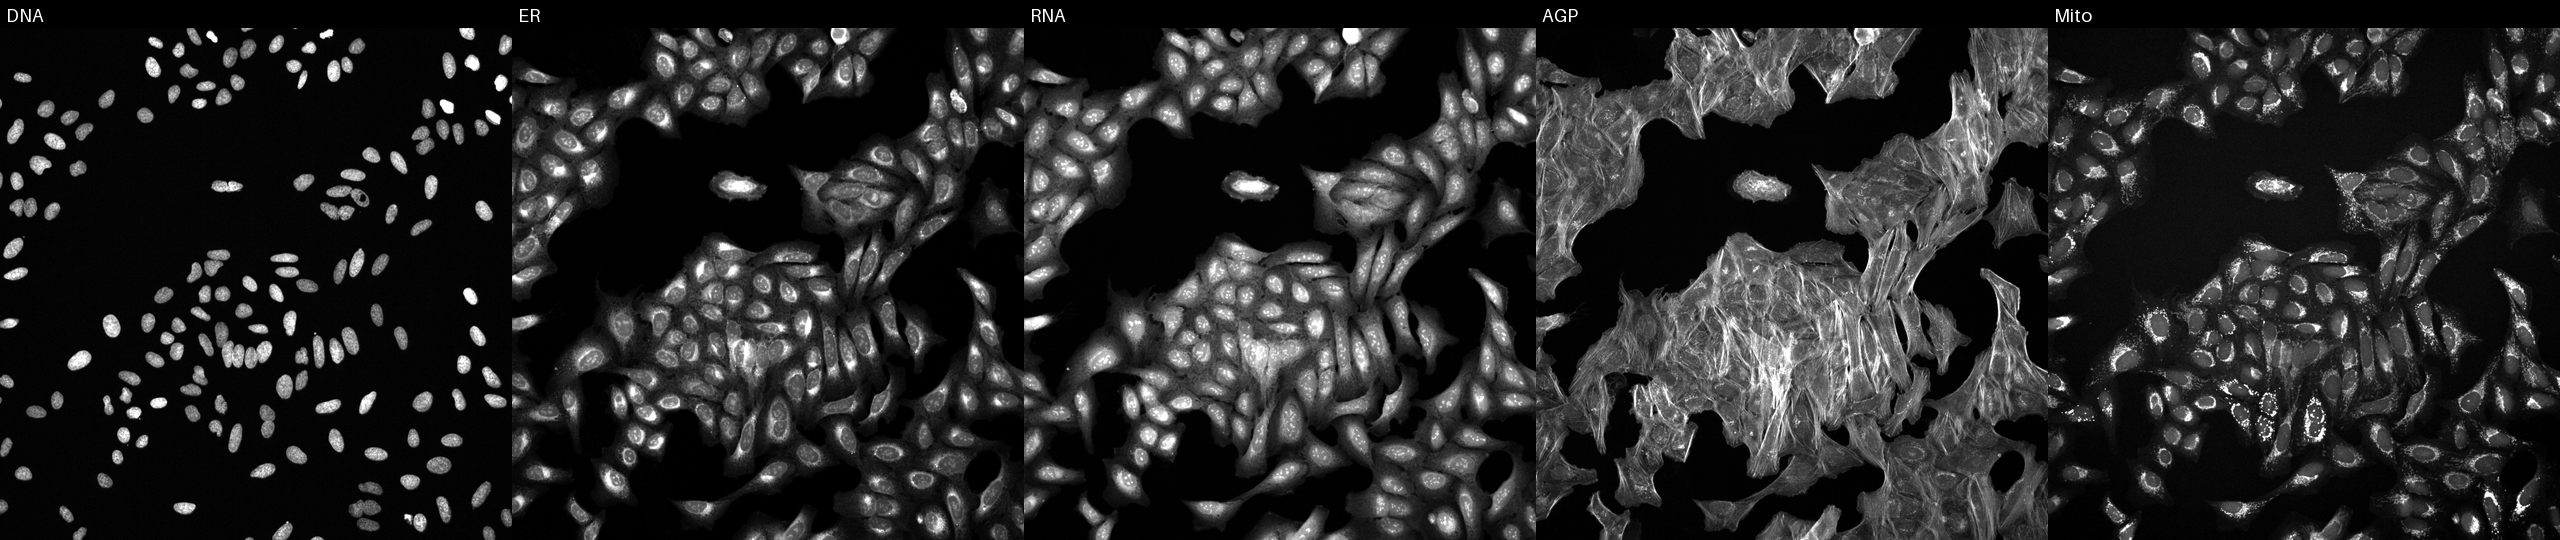
JUMP Cell Painting — COMPOUND plate. U2OS cells perturbed with a small-molecule compound (InChIKey RJNVYWYTHLUUPU-UHFFFAOYSA-N). From left to right: Hoechst 33342, concanavalin A, SYTO 14, phalloidin and WGA, MitoTracker. Source 6, plate 110000293082, well E14.